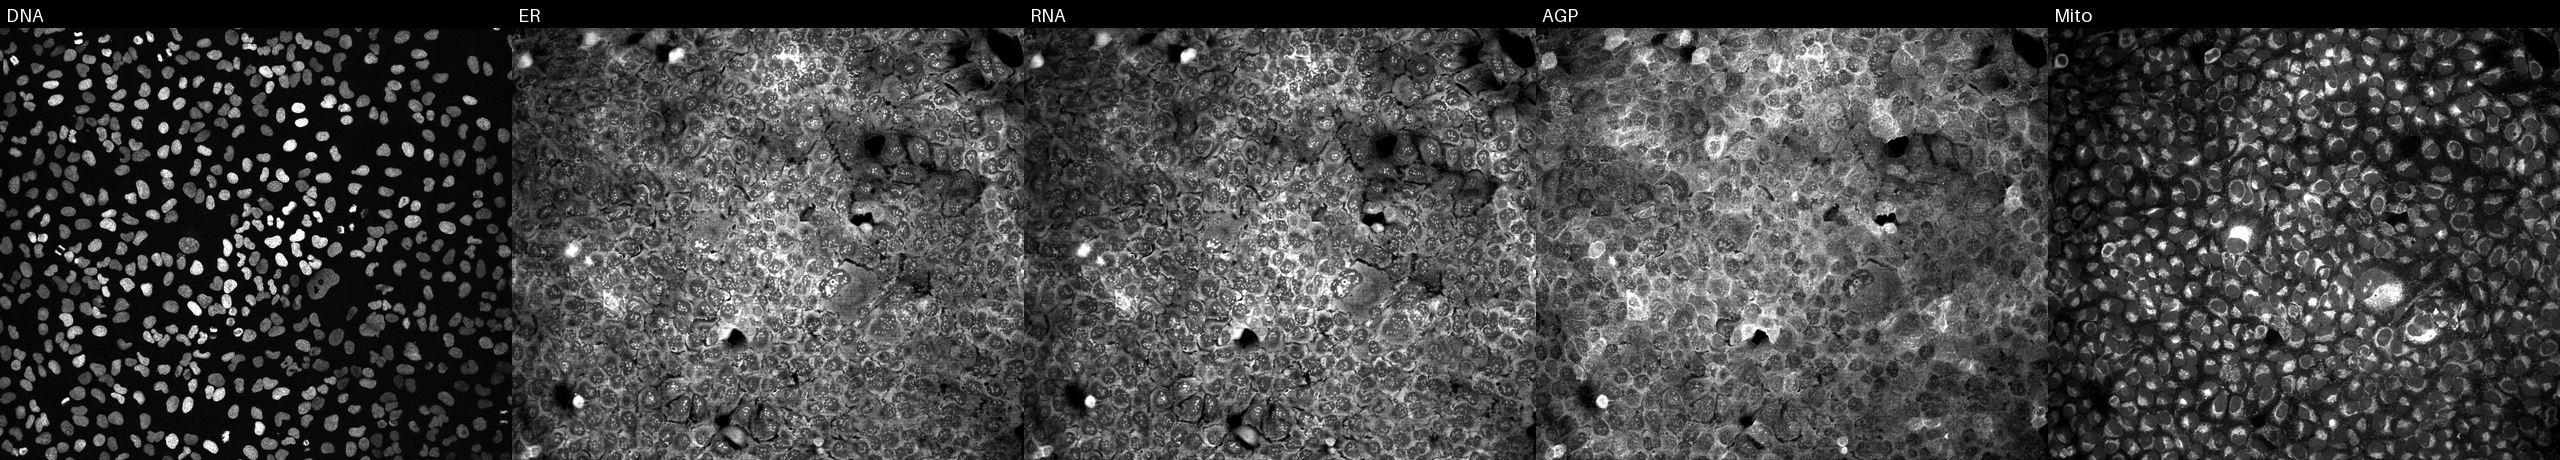
This image strip shows the five Cell Painting channels for a single field of U2OS cells with no CRISPR guide (negative control). The five panels, left to right, show DNA (nuclei); ER (endoplasmic reticulum); RNA (nucleoli and cytoplasmic RNA); AGP (actin cytoskeleton, Golgi, and plasma membrane); Mito (mitochondria).